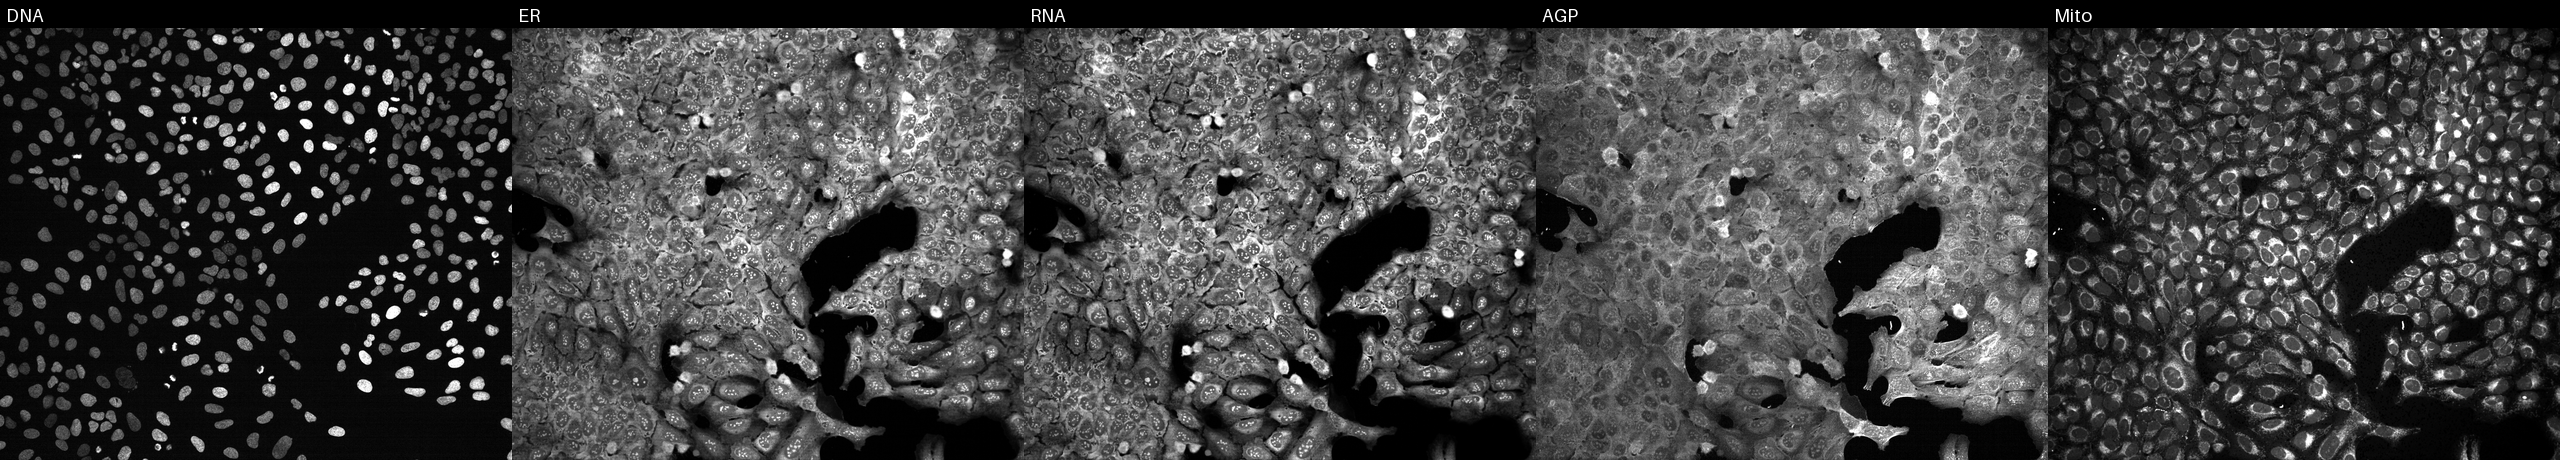
JUMP Cell Painting — CRISPR plate. U2OS cells exposed to DMSO alone as a negative control. Panels show, left to right, DNA, ER, RNA, AGP, and Mito.